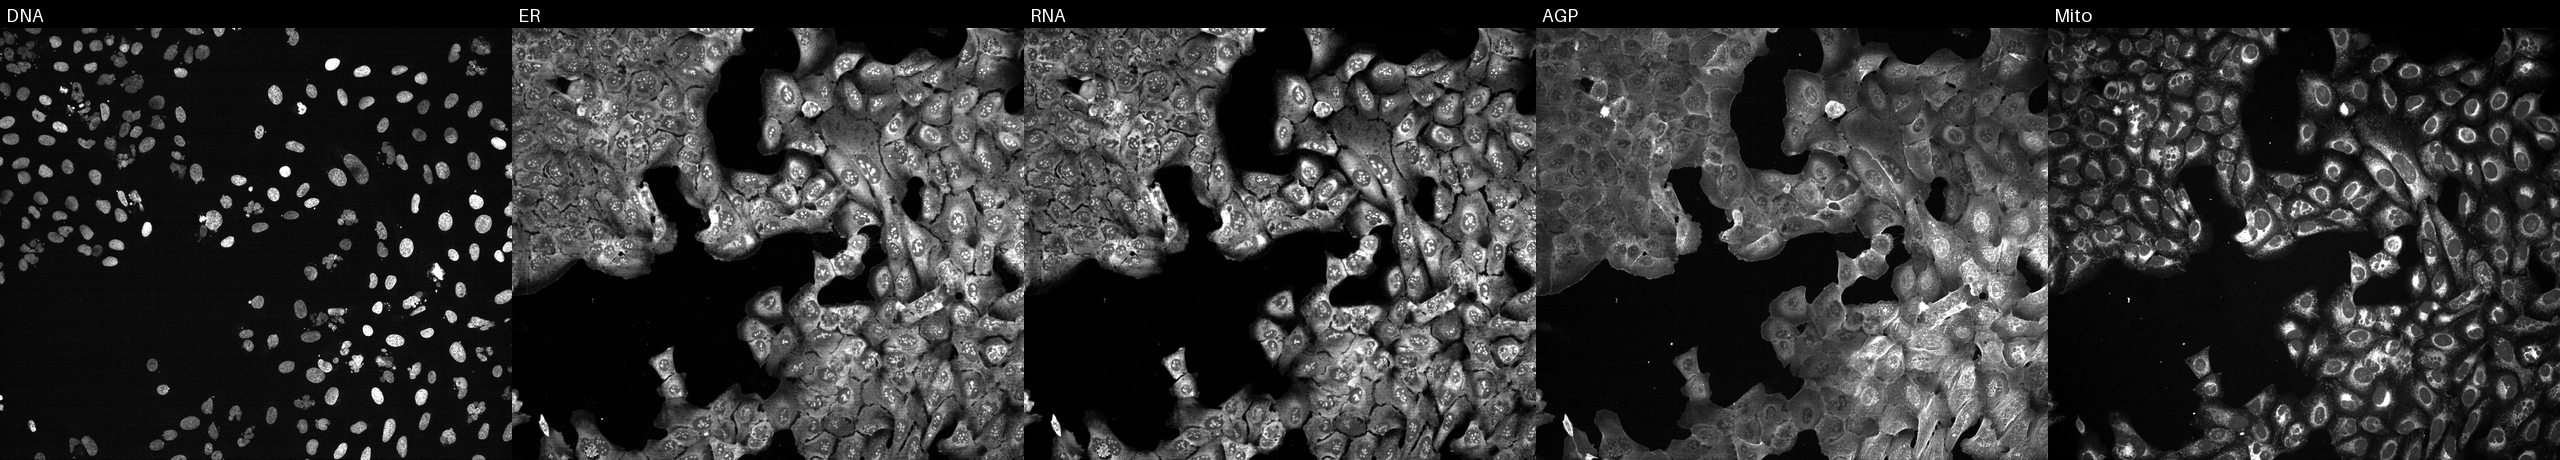
This image strip shows the five Cell Painting channels for a single field of U2OS cells following CRISPR knockout of TOPBP1. From left to right: DNA (nuclei); ER (endoplasmic reticulum); RNA (nucleoli and cytoplasmic RNA); AGP (actin cytoskeleton, Golgi, and plasma membrane); Mito (mitochondria).